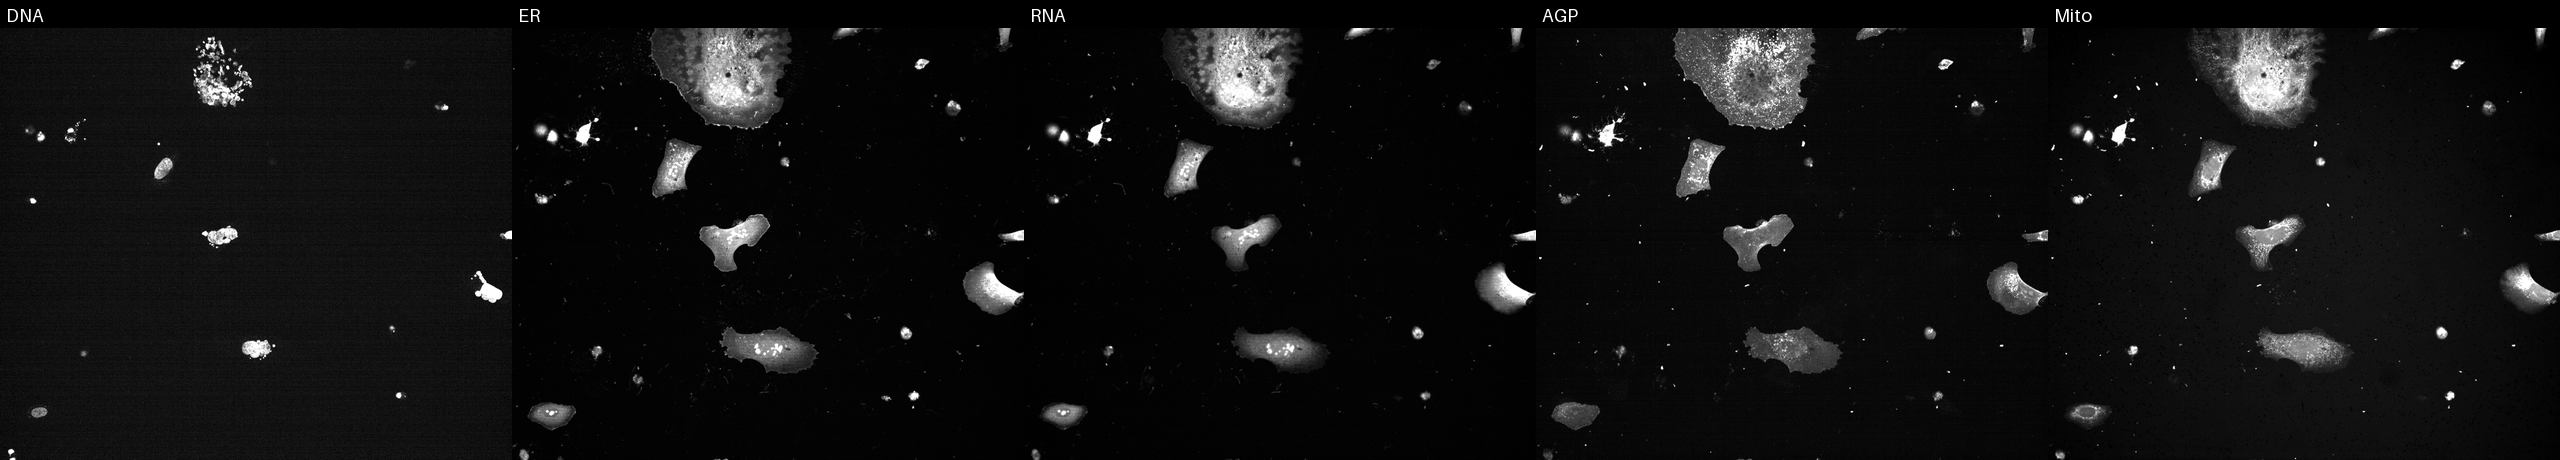
Channels (left→right): DNA (nuclei); ER (endoplasmic reticulum); RNA (nucleoli and cytoplasmic RNA); AGP (actin cytoskeleton, Golgi, and plasma membrane); Mito (mitochondria). U2OS osteosarcoma cells with PLK1 knocked out by CRISPR (positive control). Cell Painting assay, JUMP-CP dataset.